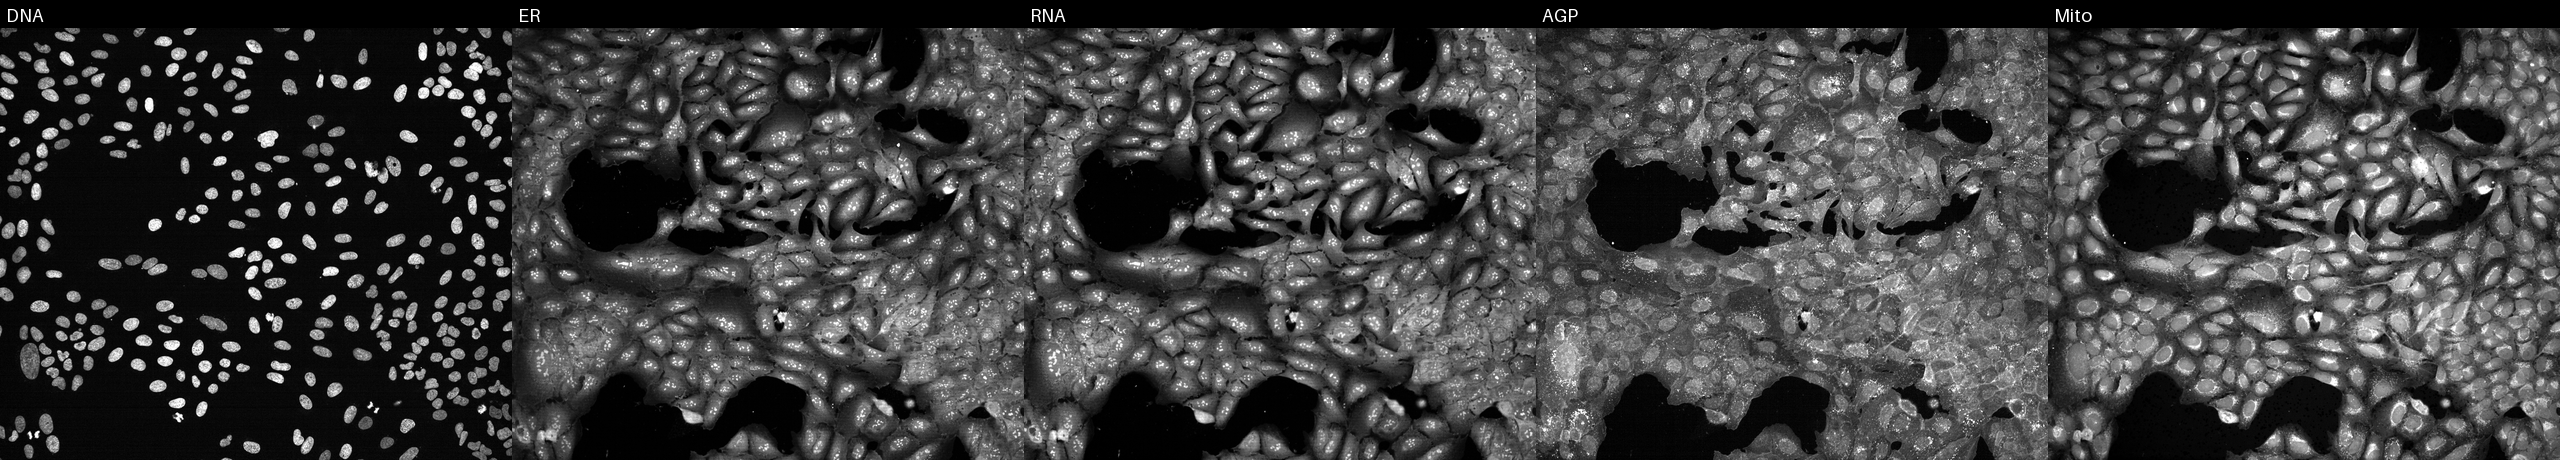
High-content fluorescence microscopy (Cell Painting). Cell line: U2OS. Perturbation: with ATP5O knocked out by CRISPR (JUMP id JCP2022_800727). Panels show, left to right, DNA, ER, RNA, AGP, and Mito.